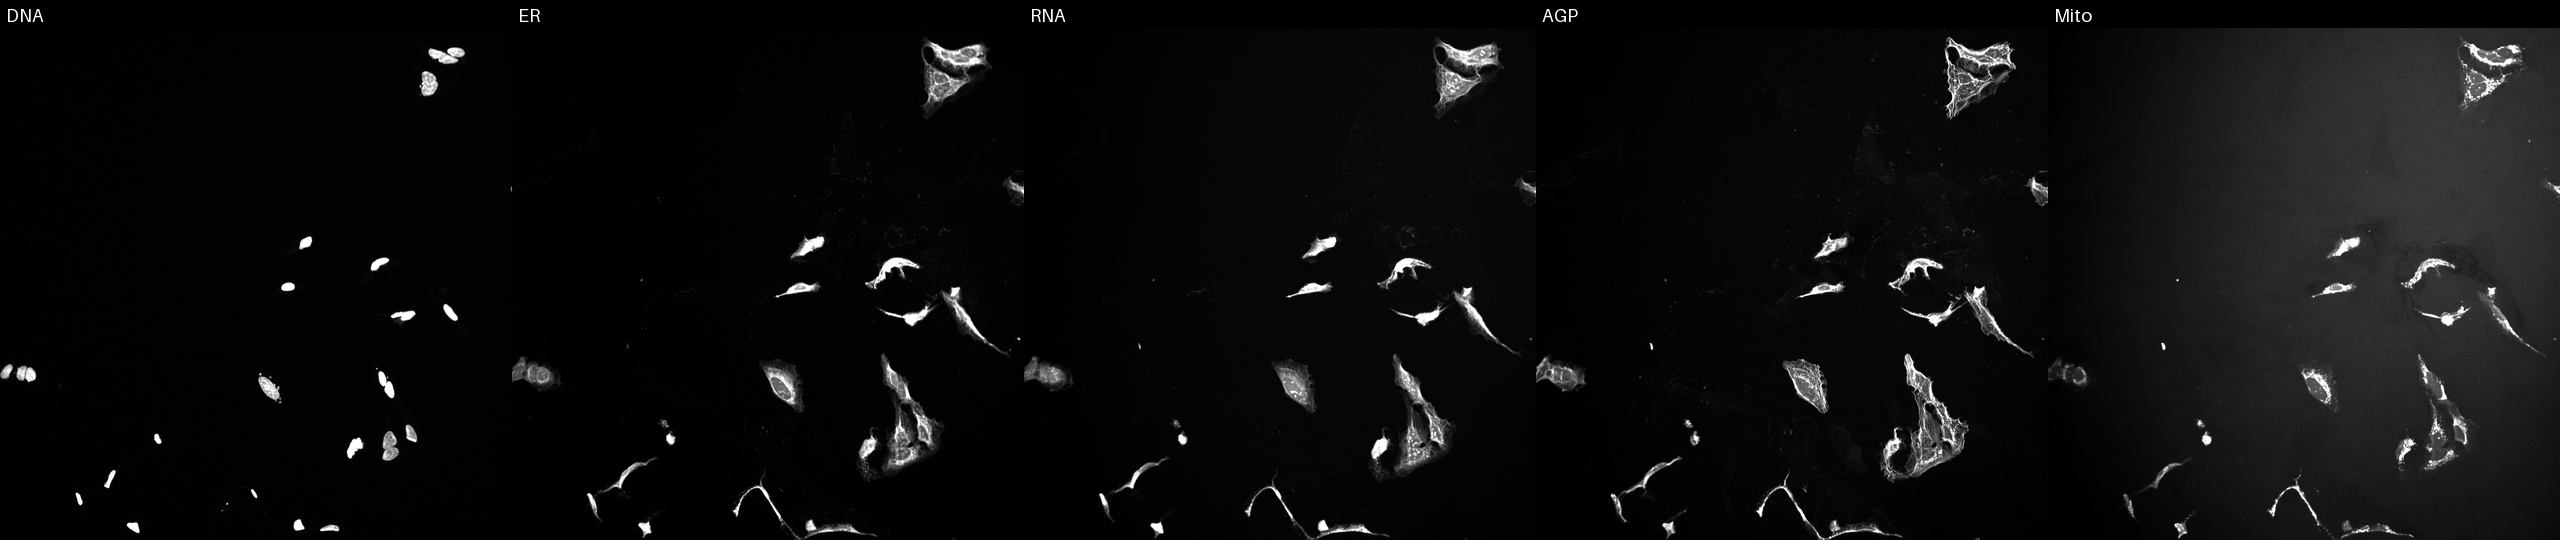
U2OS cells, Cell Painting assay, exposed to a small-molecule compound (InChIKey JOOXLOJCABQBSG-UHFFFAOYSA-N) (JUMP id JCP2022_041139). From left to right: DNA, ER, RNA, AGP, and Mito. Each panel is percentile-stretched 16-bit fluorescence.